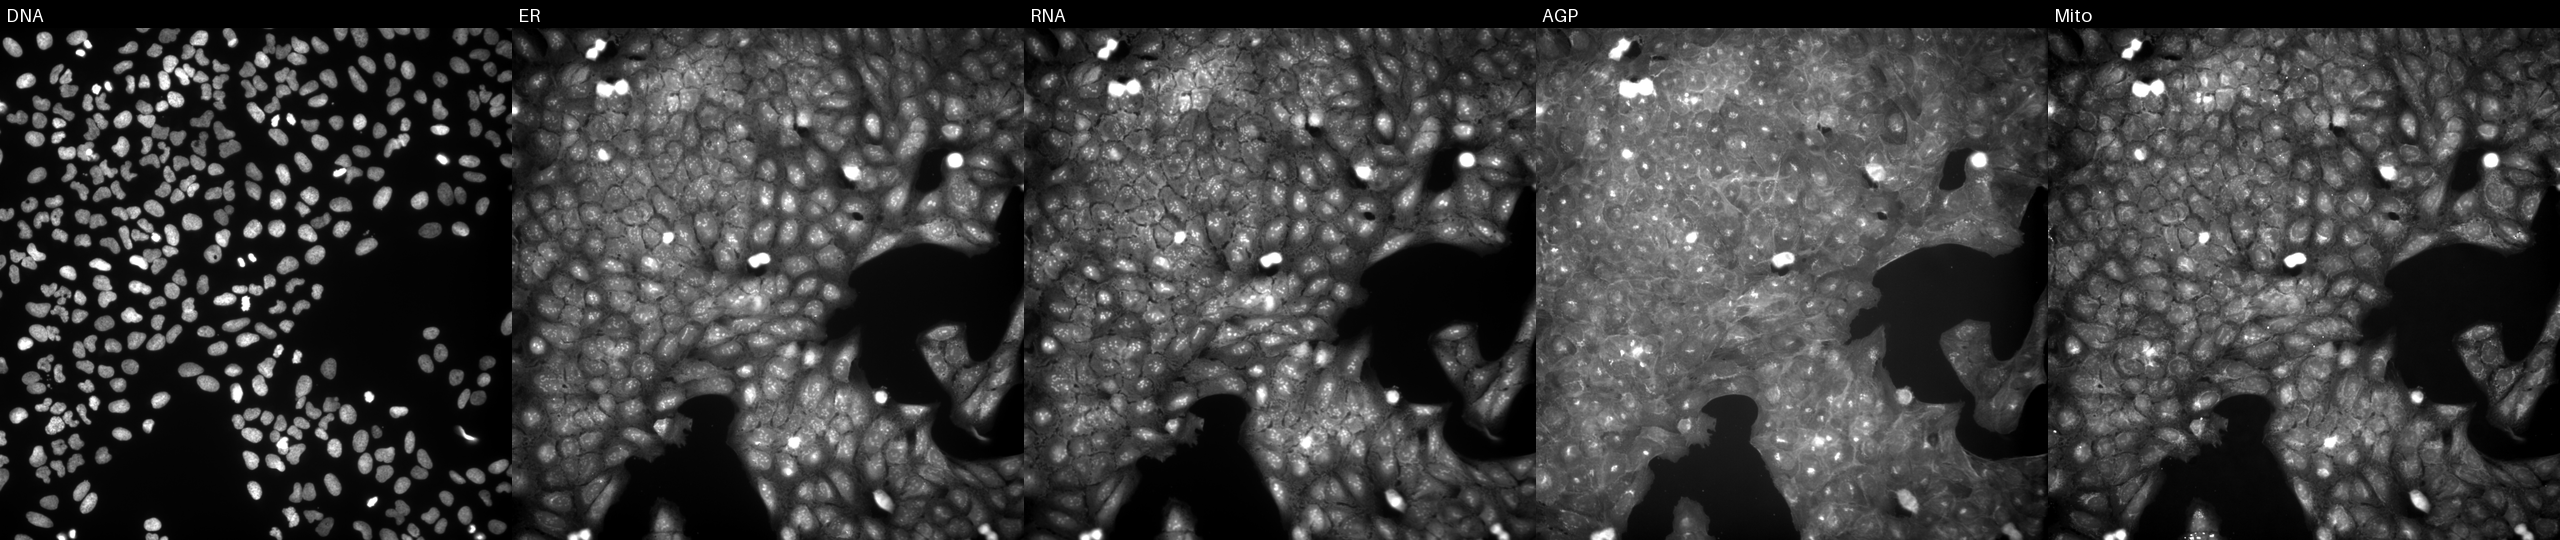
JUMP Cell Painting — COMPOUND plate. U2OS cells exposed to a small-molecule compound (JUMP id JCP2022_023342). Panels show, left to right, DNA (nuclei); ER (endoplasmic reticulum); RNA (nucleoli and cytoplasmic RNA); AGP (actin cytoskeleton, Golgi, and plasma membrane); Mito (mitochondria). Source 9, plate GR00003381, well J28.